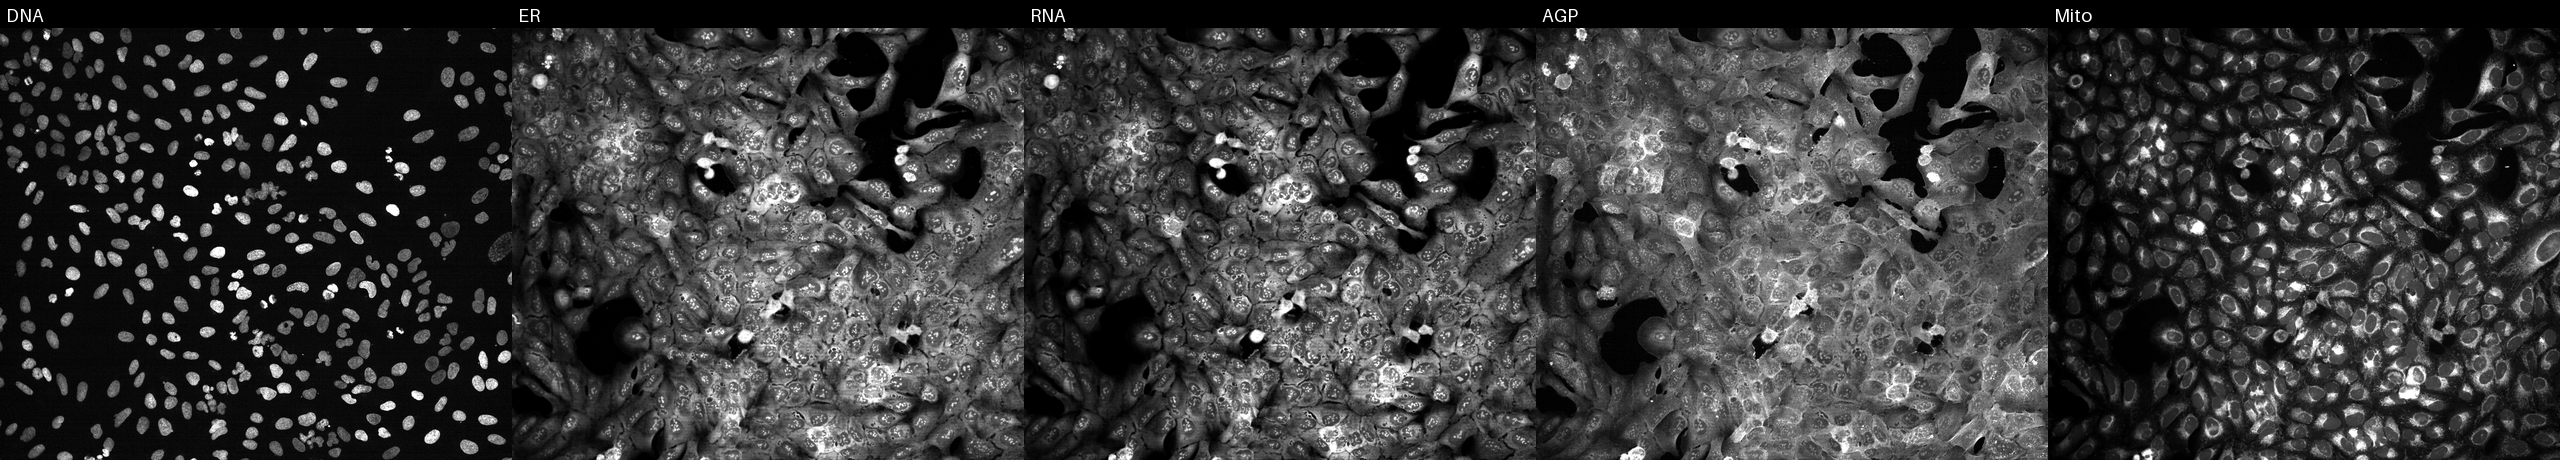
This image strip shows the five Cell Painting channels for a single field of U2OS cells following CRISPR knockout of UQCRFS1. The five panels, left to right, show DNA, ER, RNA, AGP, and Mito.